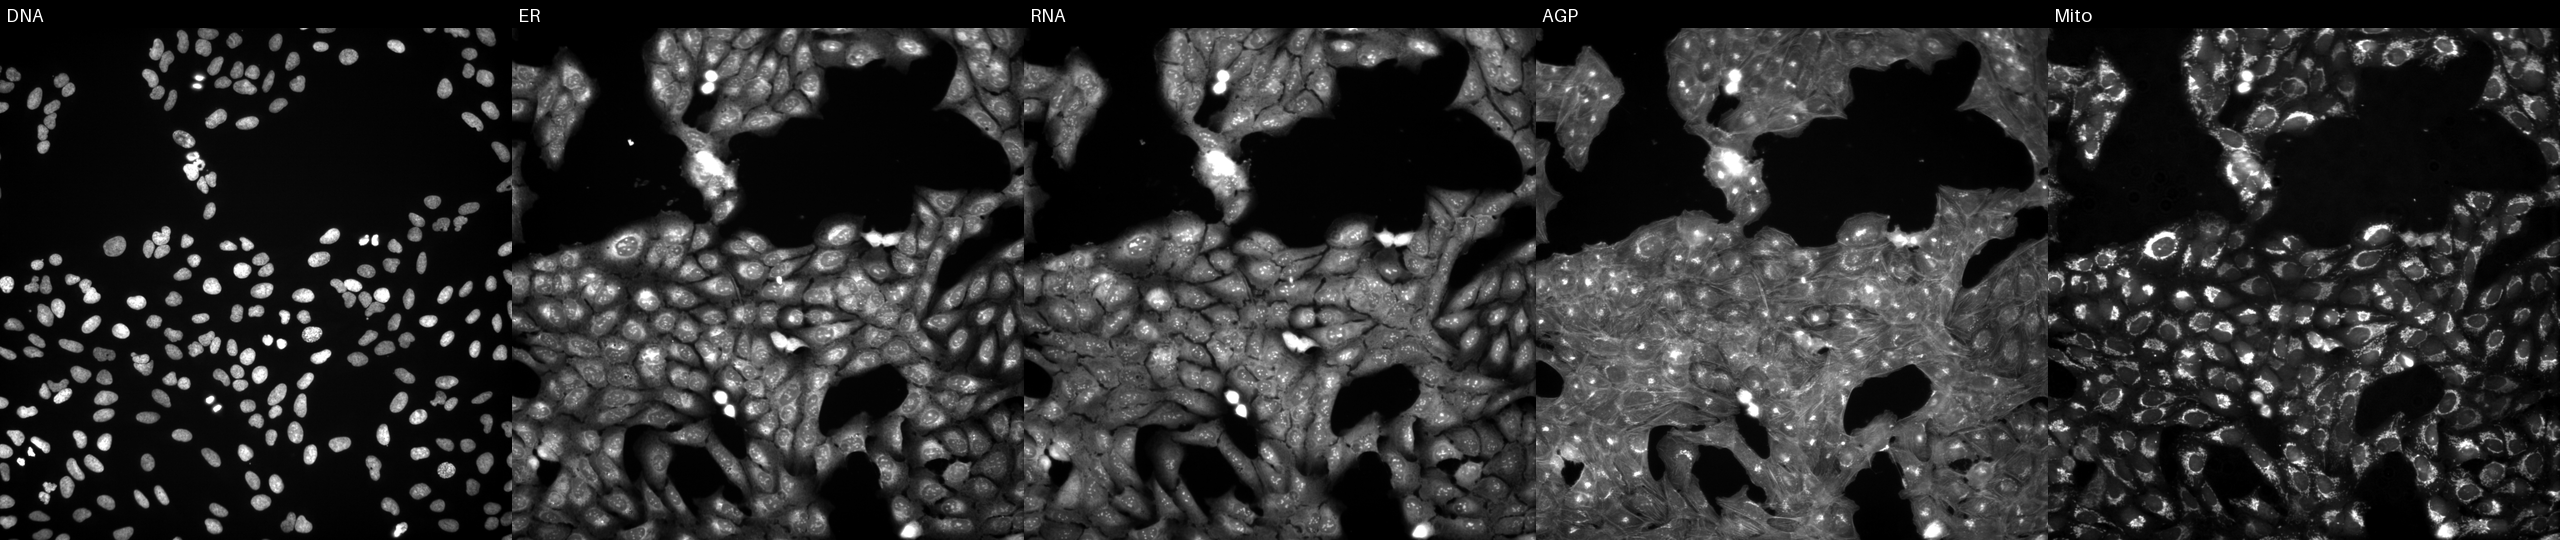
Five-channel Cell Painting image of U2OS cells exposed to a small-molecule compound (JUMP id JCP2022_087214). The five panels, left to right, show Hoechst 33342, concanavalin A, SYTO 14, phalloidin and WGA, MitoTracker. Source 3, plate BR5867a3, well E22.